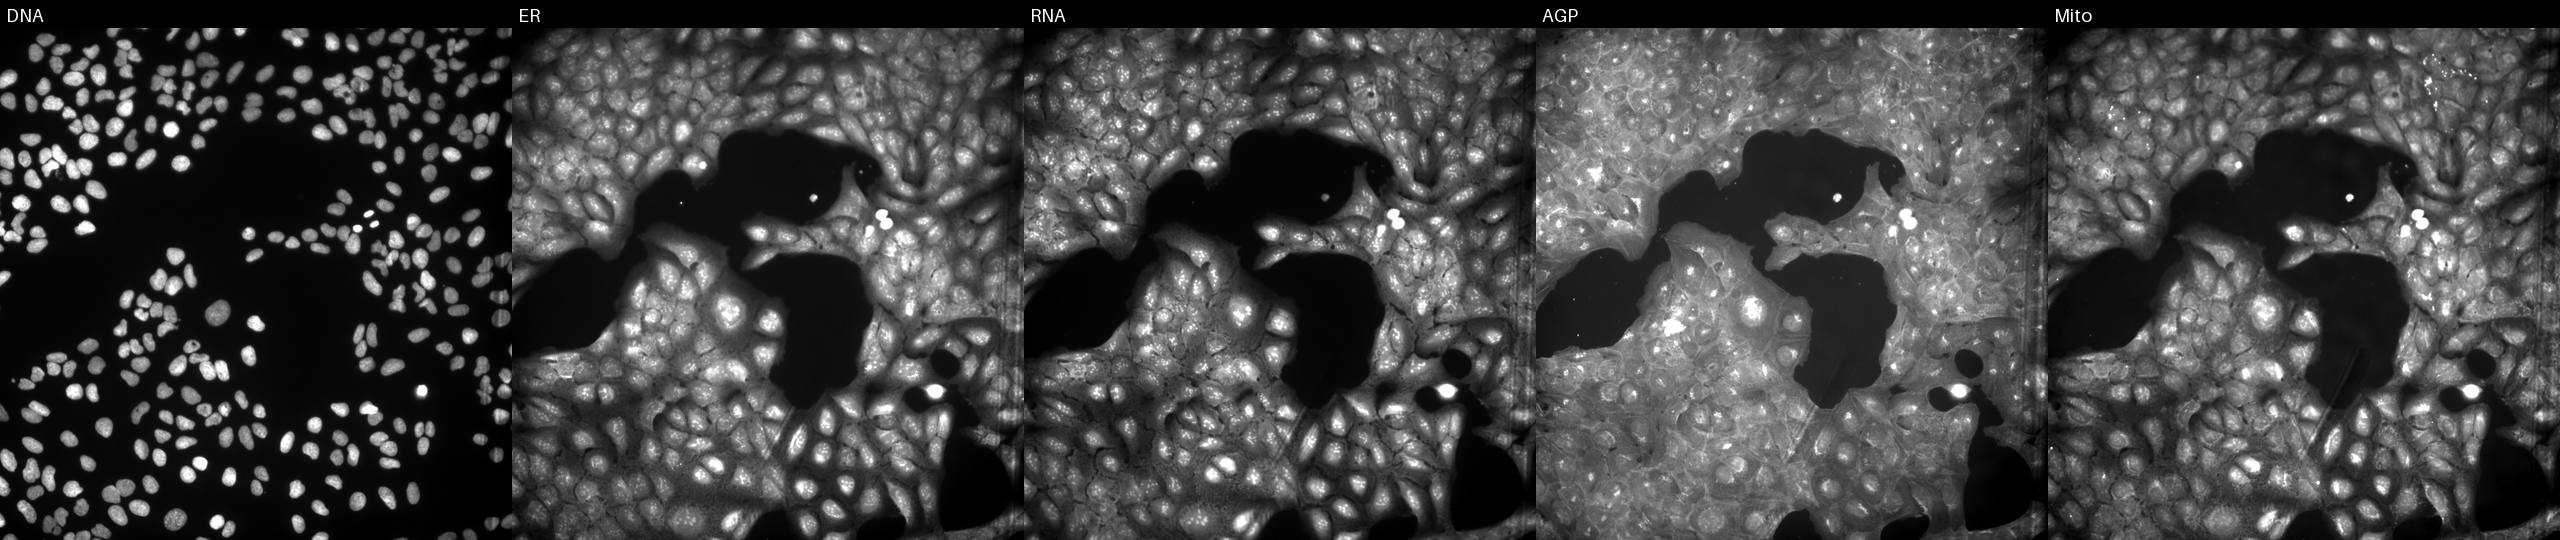
From left to right: DNA, ER, RNA, AGP, and Mito. U2OS osteosarcoma cells treated with a small-molecule compound (InChIKey KBCLZVDWGSRIKN-UHFFFAOYSA-N) (JUMP id JCP2022_043437). Cell Painting assay, JUMP-CP dataset. Source 9, plate GR00003382, well S33.